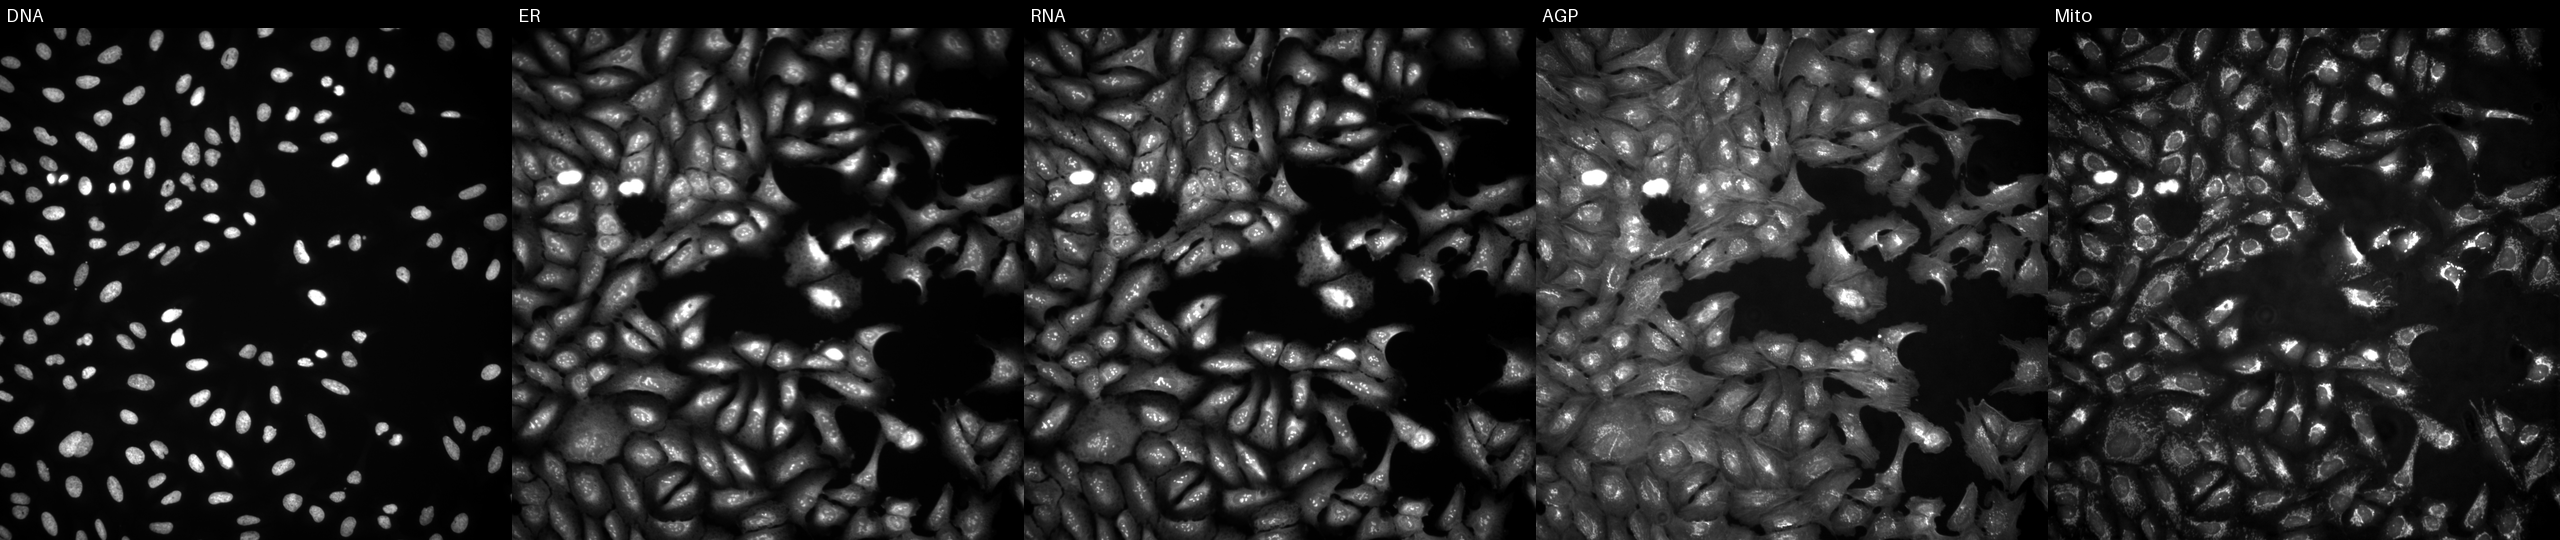
This image strip shows the five Cell Painting channels for a single field of U2OS cells with TMEM60 overexpressed (ORF) (JUMP id JCP2022_912031). Channels (left→right): DNA (nuclei); ER (endoplasmic reticulum); RNA (nucleoli and cytoplasmic RNA); AGP (actin cytoskeleton, Golgi, and plasma membrane); Mito (mitochondria). Source 4, plate BR00124787, well E12.